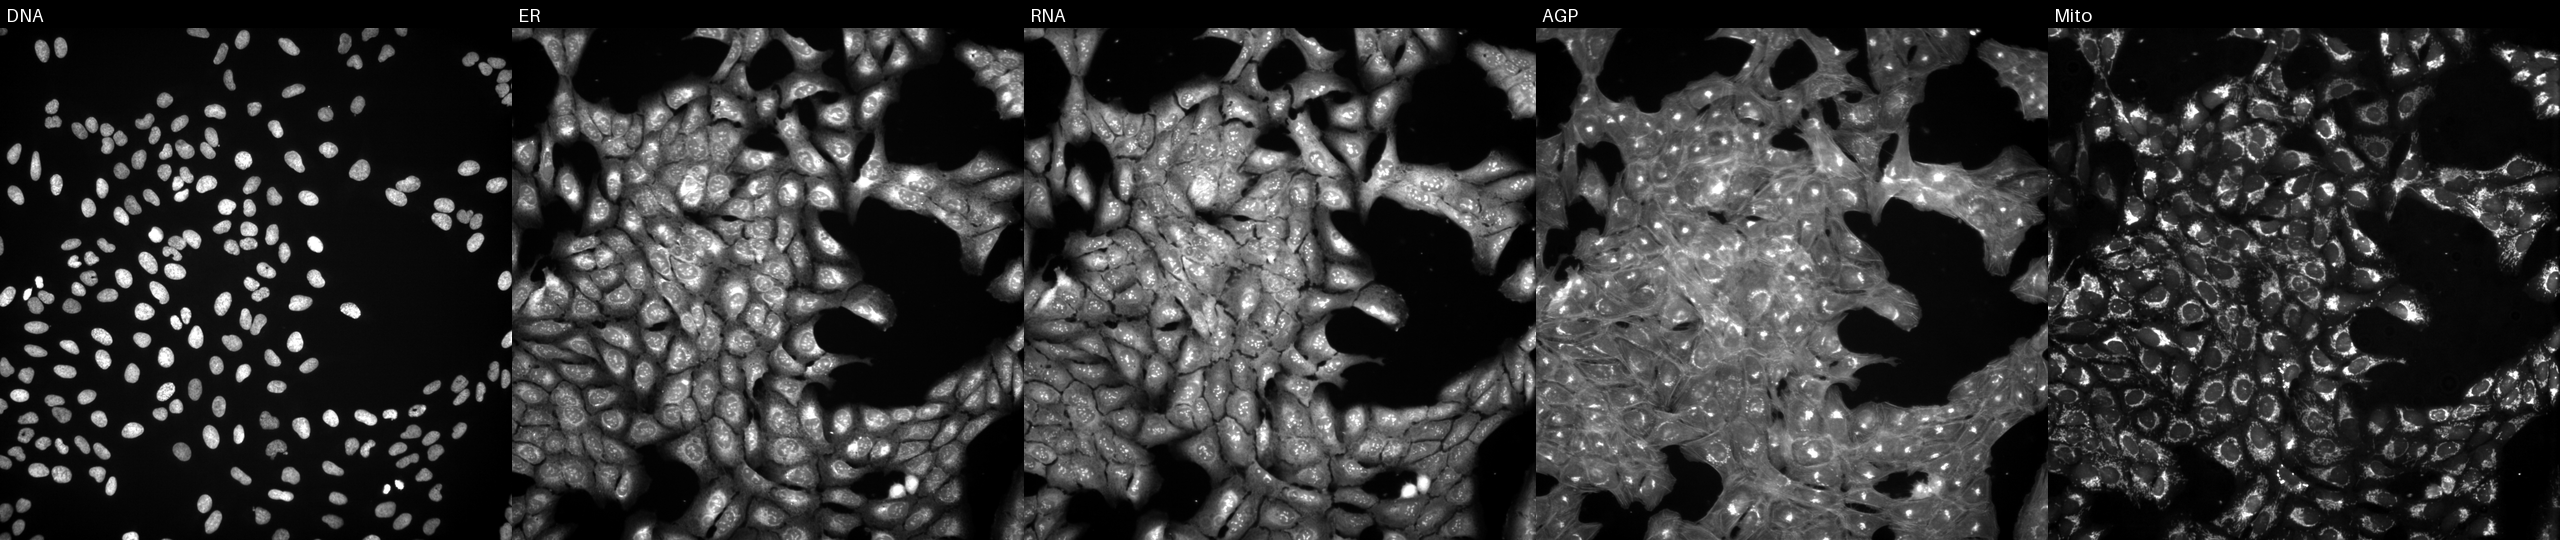
U2OS cells, Cell Painting assay, exposed to a small-molecule compound (InChIKey QIBIUBZZLZHBID-UHFFFAOYSA-N). The five panels, left to right, show DNA, ER, RNA, AGP, and Mito. Each panel is percentile-stretched 16-bit fluorescence.